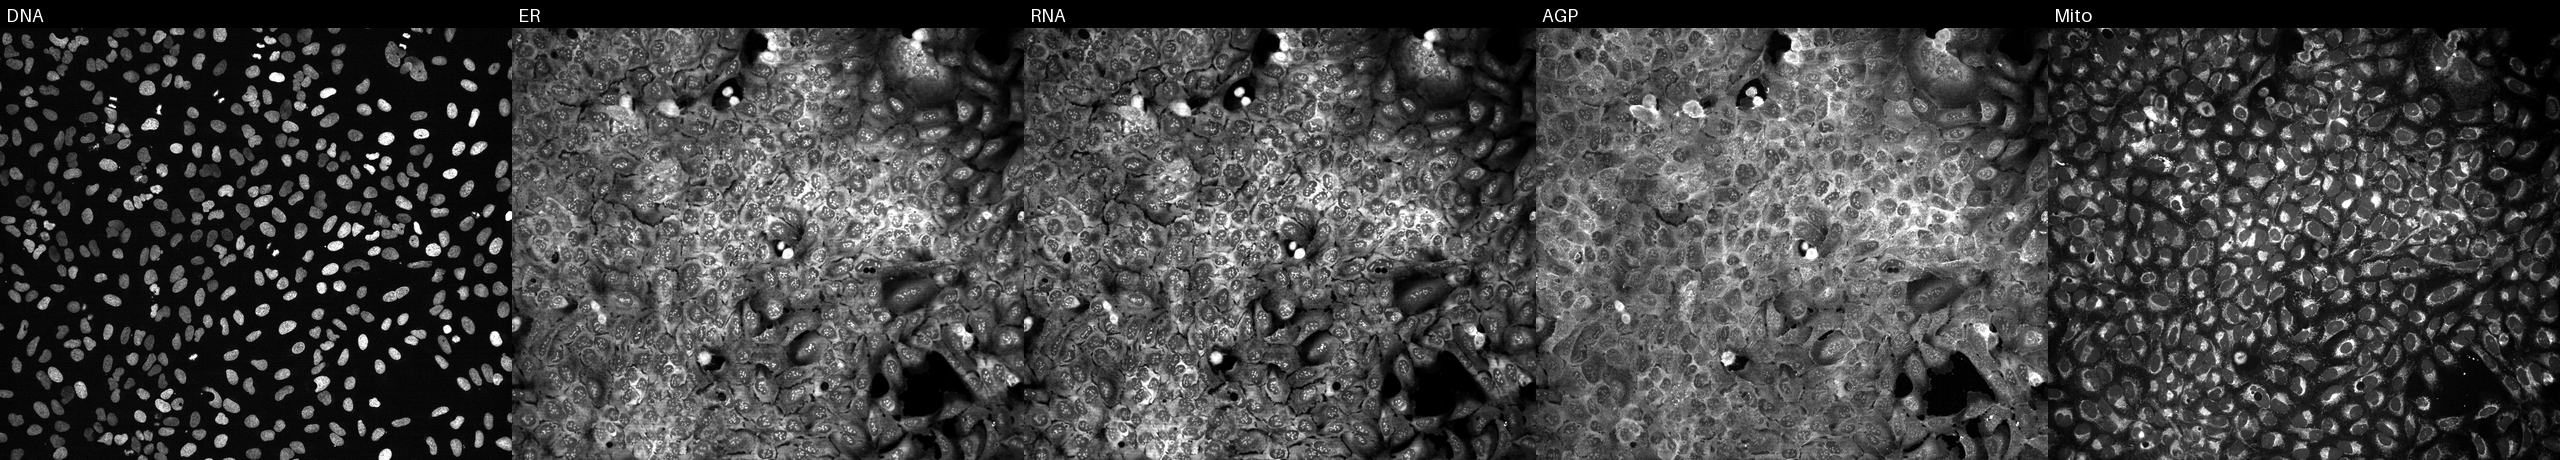
This image strip shows the five Cell Painting channels for a single field of U2OS cells with ASF1A knocked out by CRISPR (JUMP id JCP2022_800638). Panels show, left to right, DNA (nuclei); ER (endoplasmic reticulum); RNA (nucleoli and cytoplasmic RNA); AGP (actin cytoskeleton, Golgi, and plasma membrane); Mito (mitochondria). Source 13, plate CP-CC9-R3-01, well I07.